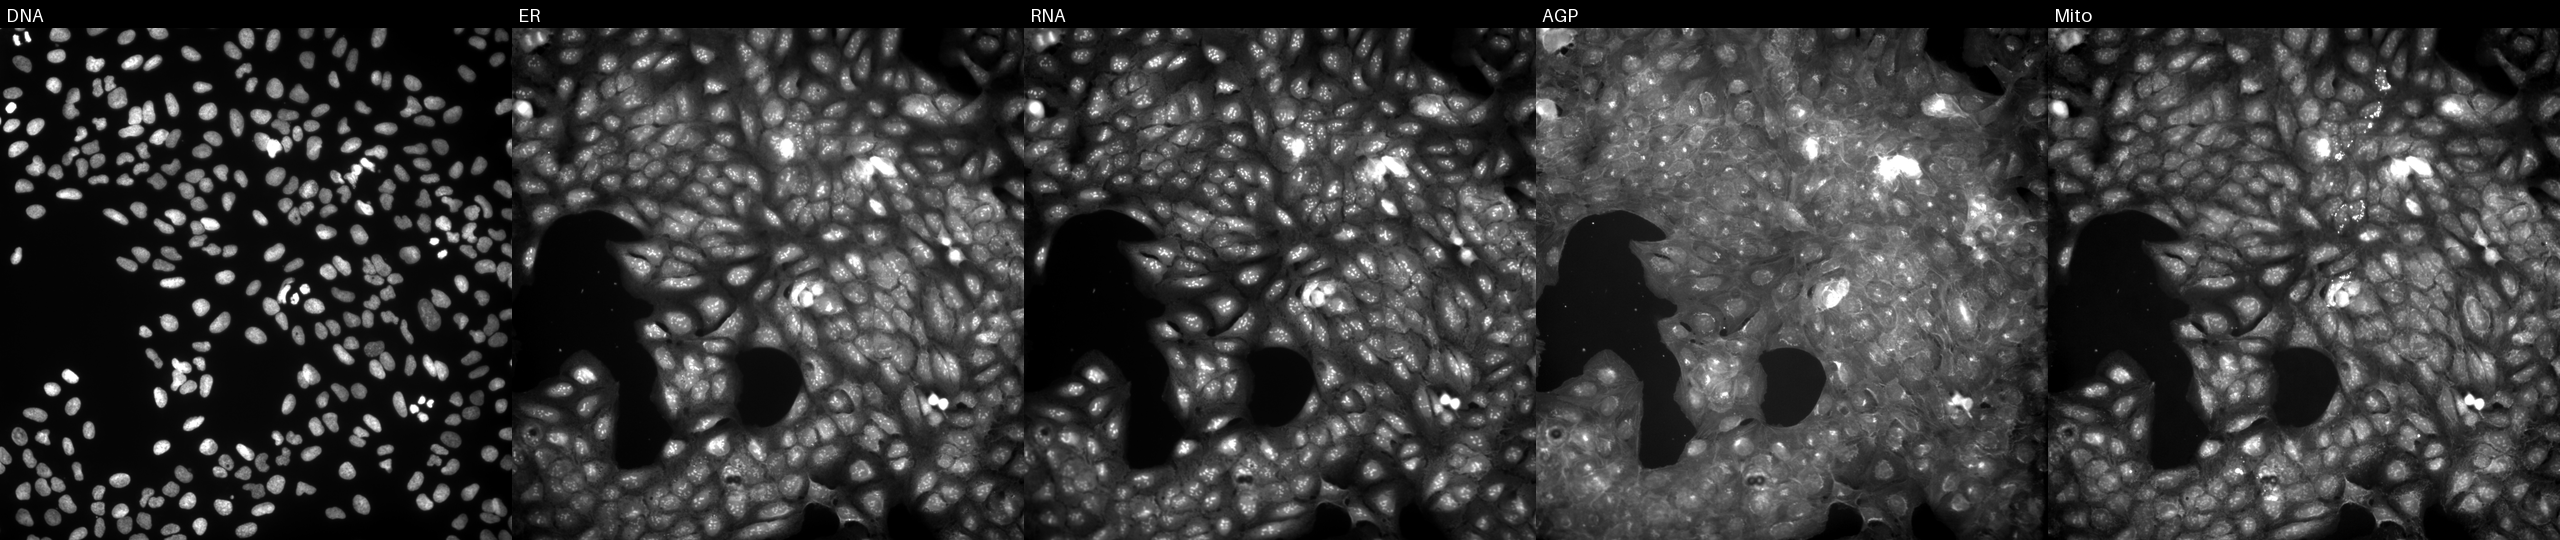
Five-channel Cell Painting image of U2OS cells exposed to a small-molecule compound (InChIKey MZHPUAGJDBODSC-UHFFFAOYSA-N). Panels show, left to right, DNA (nuclei); ER (endoplasmic reticulum); RNA (nucleoli and cytoplasmic RNA); AGP (actin cytoskeleton, Golgi, and plasma membrane); Mito (mitochondria). Source 9, plate GR00003381, well T22.